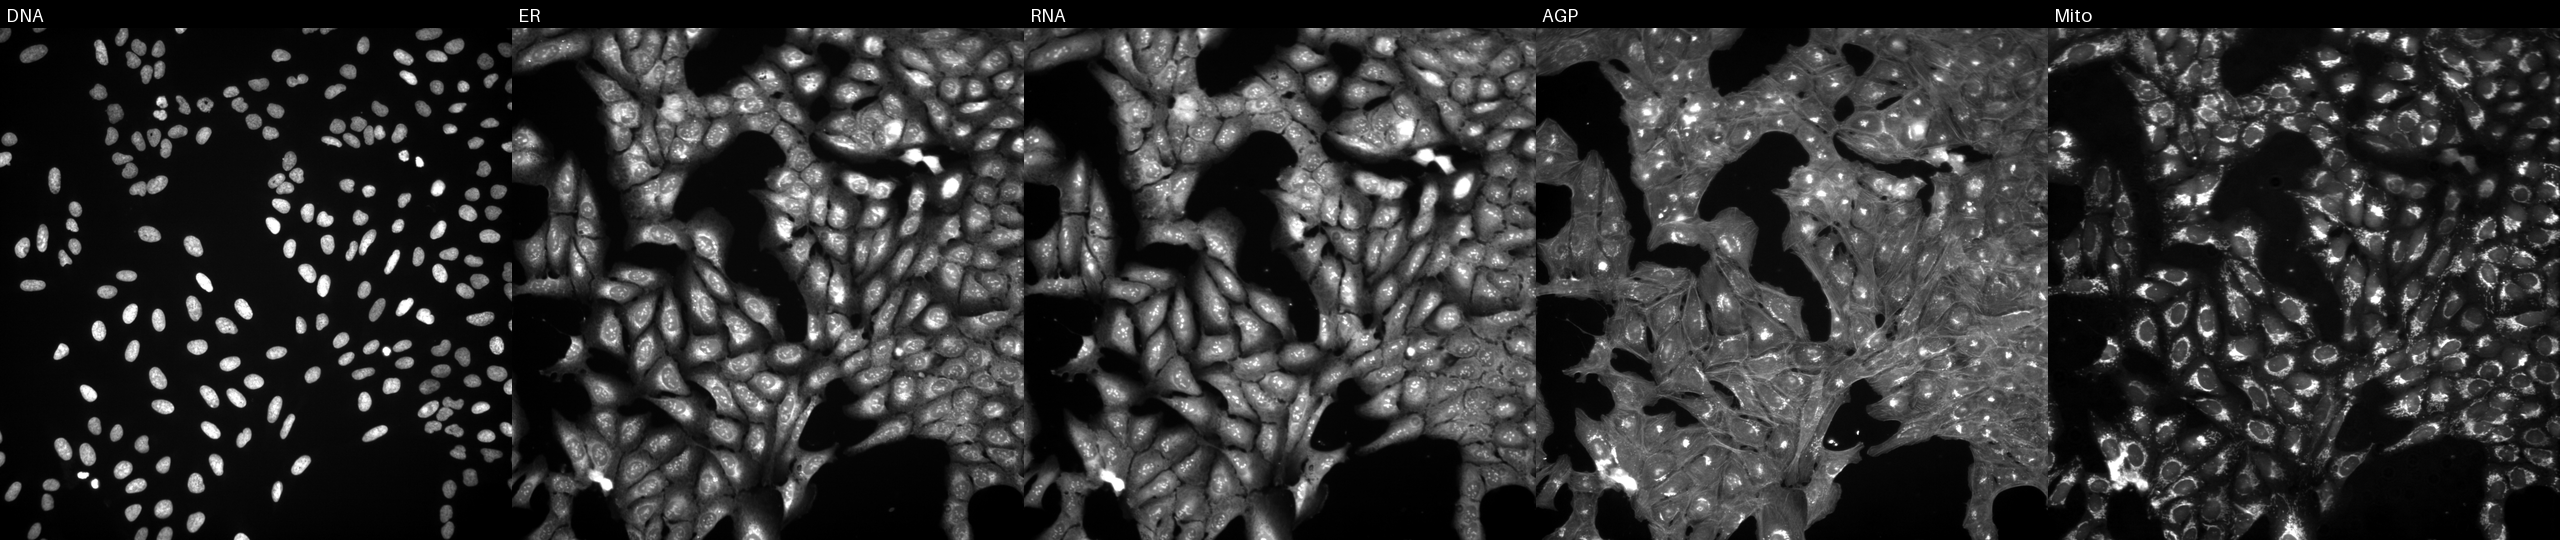
The five panels, left to right, show DNA, ER, RNA, AGP, and Mito. U2OS osteosarcoma cells exposed to DMSO alone as a negative control (JUMP id JCP2022_033924). Cell Painting assay, JUMP-CP dataset. Source 3, plate JCPQC052, well D17.